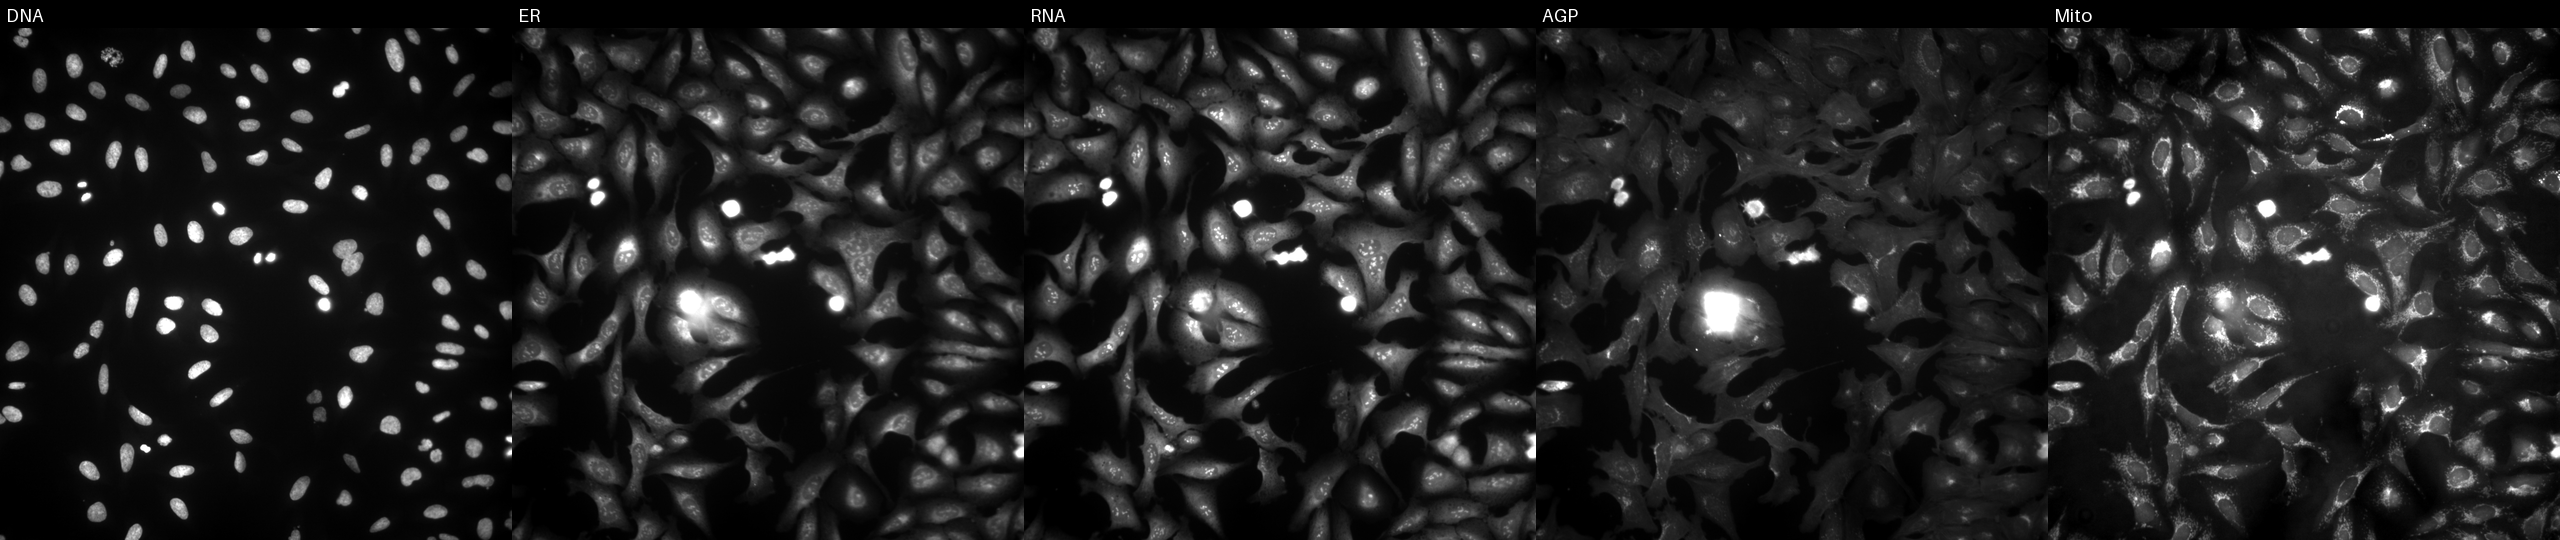
JUMP Cell Painting — ORF plate. U2OS cells with DDX39B overexpressed (ORF) (JUMP id JCP2022_906721). Panels show, left to right, DNA, ER, RNA, AGP, and Mito.